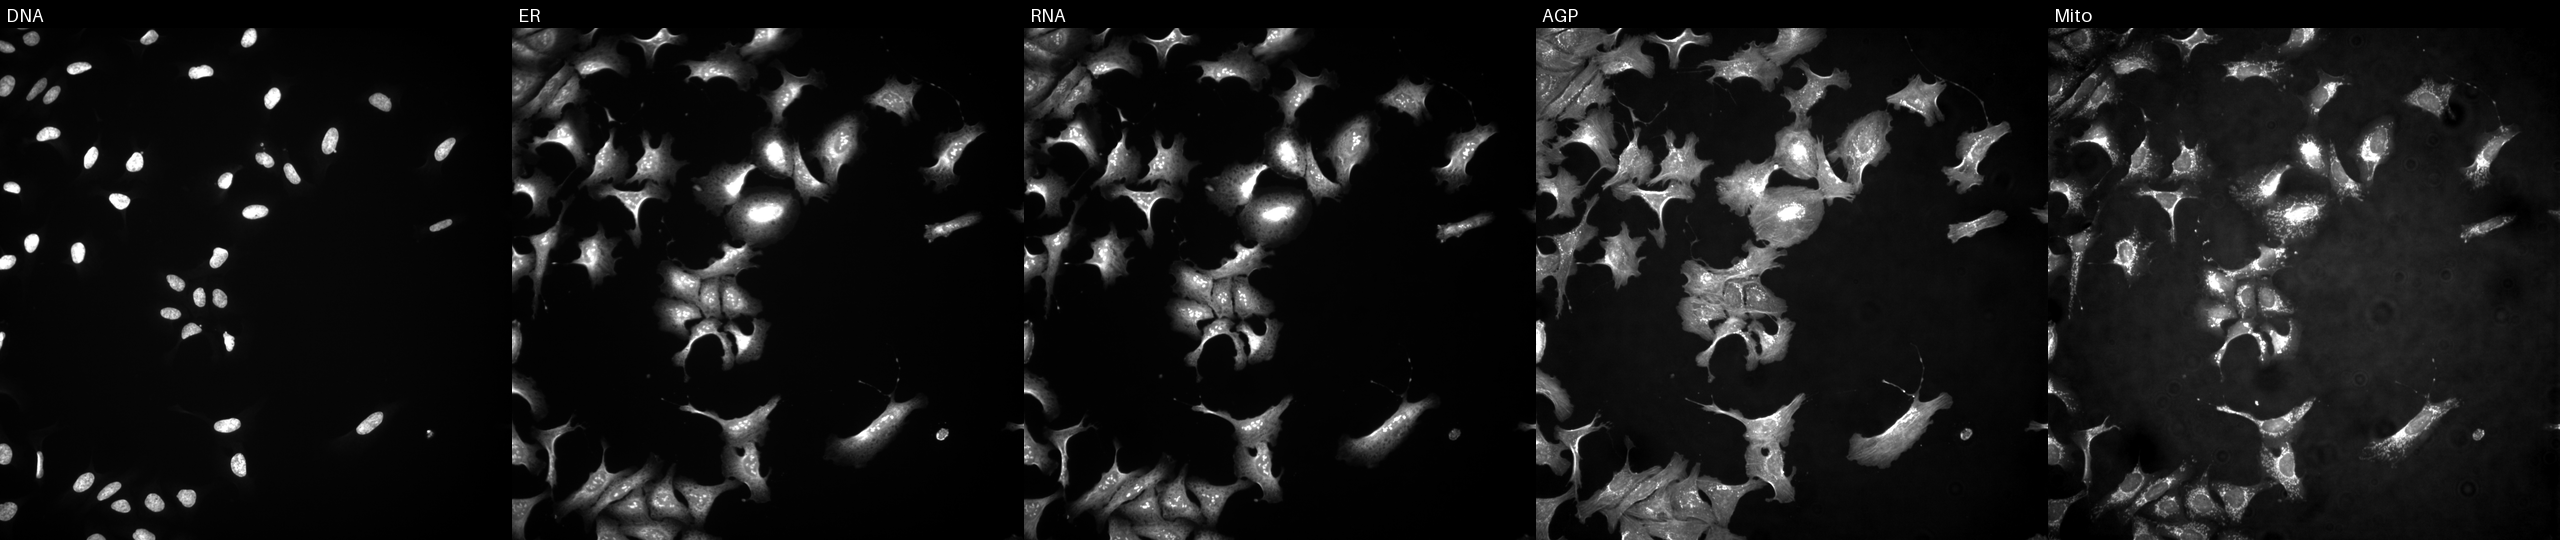
U2OS cells, Cell Painting assay, with TLCD3A overexpressed (ORF). The five panels, left to right, show DNA, ER, RNA, AGP, and Mito. Each panel is percentile-stretched 16-bit fluorescence. Source 4, plate BR00124784, well B02.